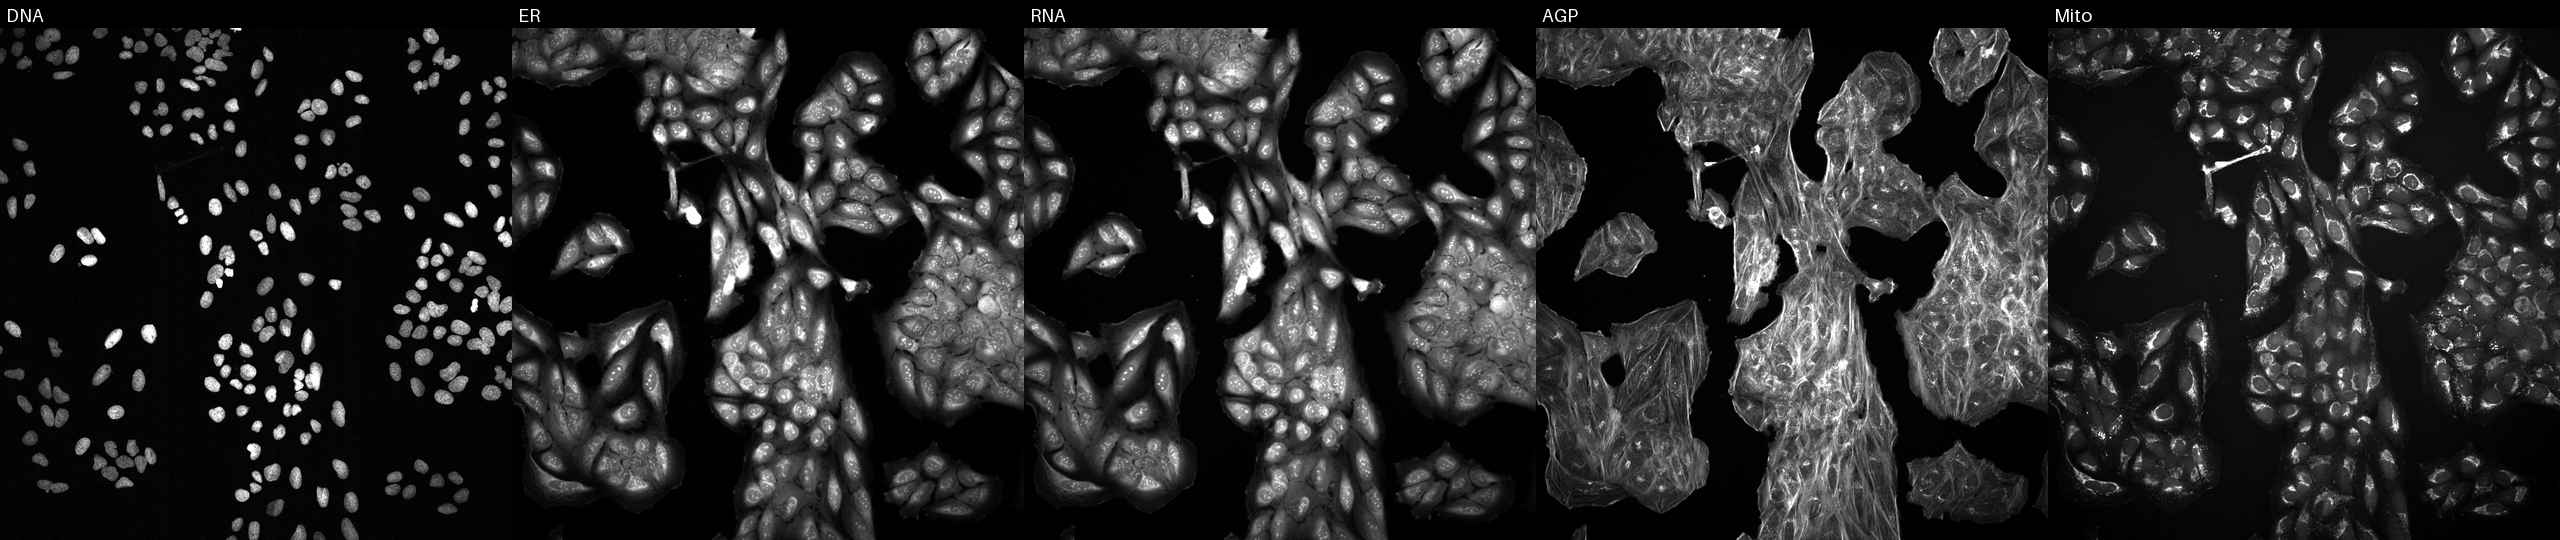
U2OS cells, Cell Painting assay, perturbed with a small-molecule compound. Panels show, left to right, DNA (nuclei); ER (endoplasmic reticulum); RNA (nucleoli and cytoplasmic RNA); AGP (actin cytoskeleton, Golgi, and plasma membrane); Mito (mitochondria). Each panel is percentile-stretched 16-bit fluorescence. Source 2, plate 1053601756, well G10.